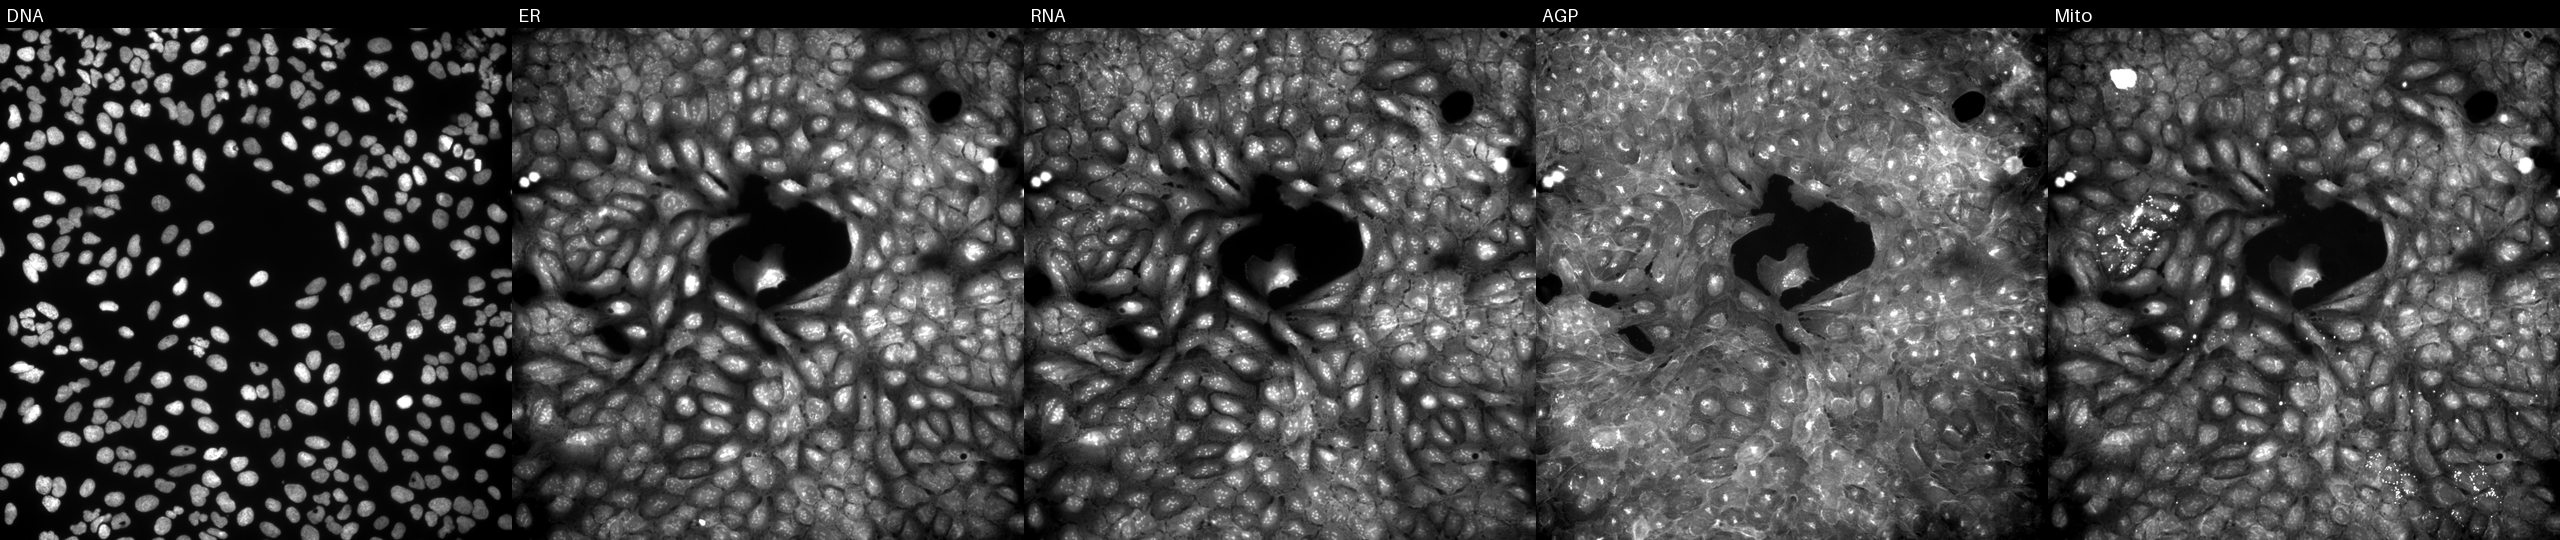
Five-channel Cell Painting image of U2OS cells treated with a small-molecule compound (InChIKey IBVSZQNLCUIJMM-UHFFFAOYSA-N) (JUMP id JCP2022_034084). Panels show, left to right, DNA (nuclei); ER (endoplasmic reticulum); RNA (nucleoli and cytoplasmic RNA); AGP (actin cytoskeleton, Golgi, and plasma membrane); Mito (mitochondria).